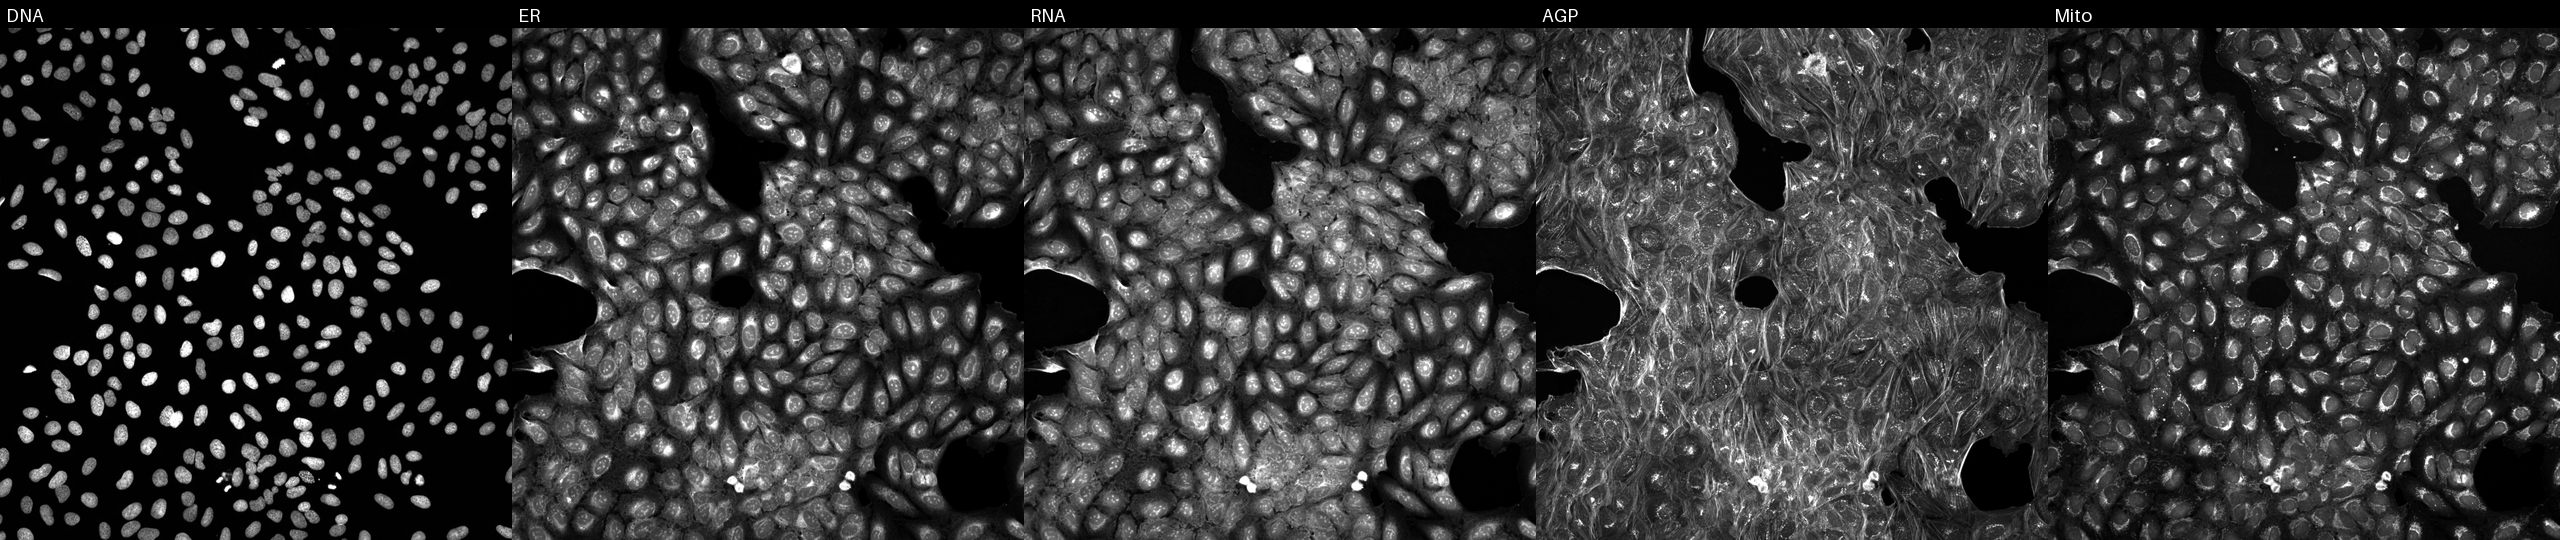
Five-channel Cell Painting image of U2OS cells exposed to a small-molecule compound (InChIKey NBHPRWLFLUBAIE-UHFFFAOYSA-N). Panels show, left to right, DNA, ER, RNA, AGP, and Mito.